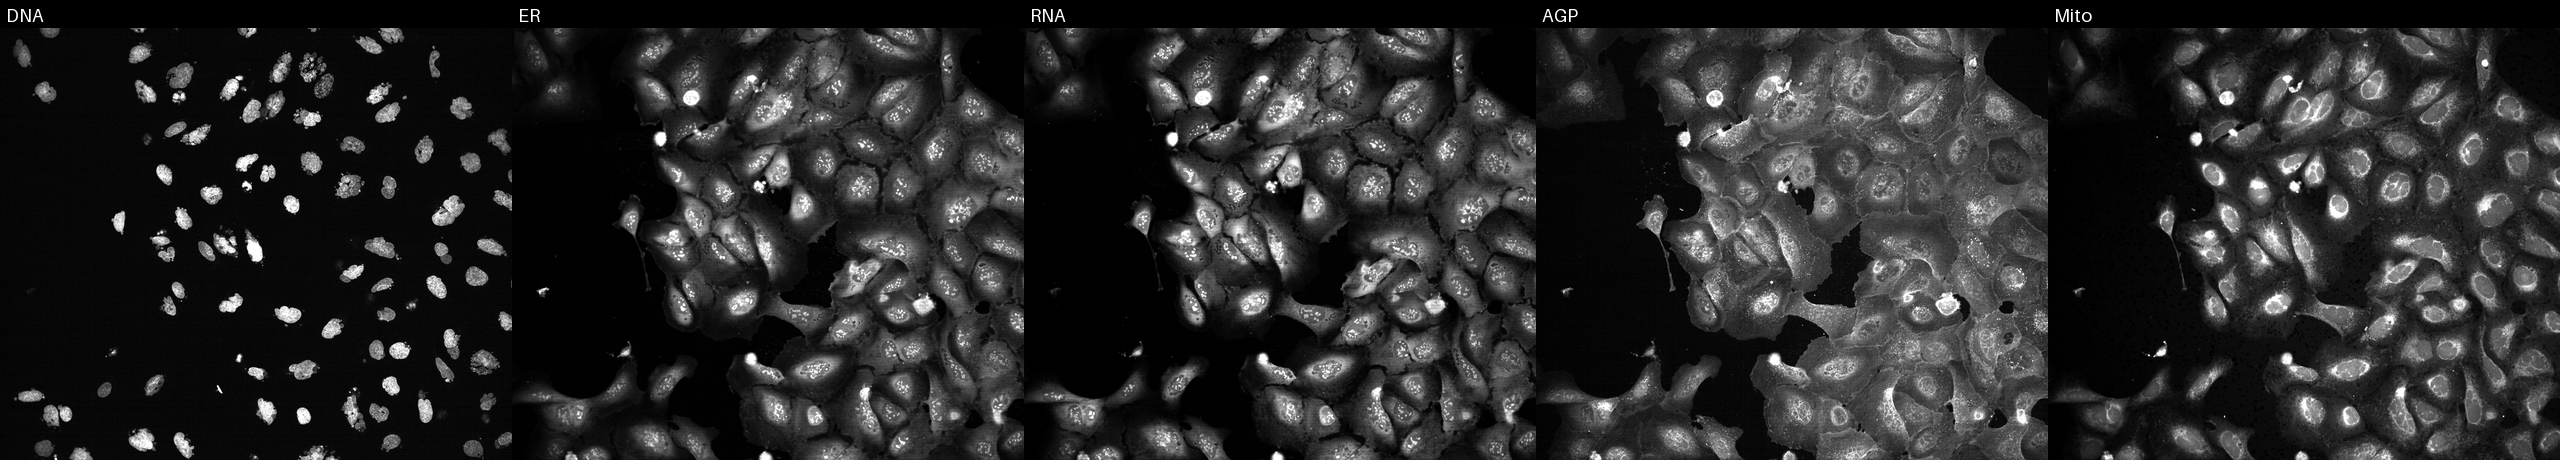
High-content fluorescence microscopy (Cell Painting). Cell line: U2OS. Perturbation: treated with AMG900 (positive-control compound). Panels show, left to right, DNA, ER, RNA, AGP, and Mito.